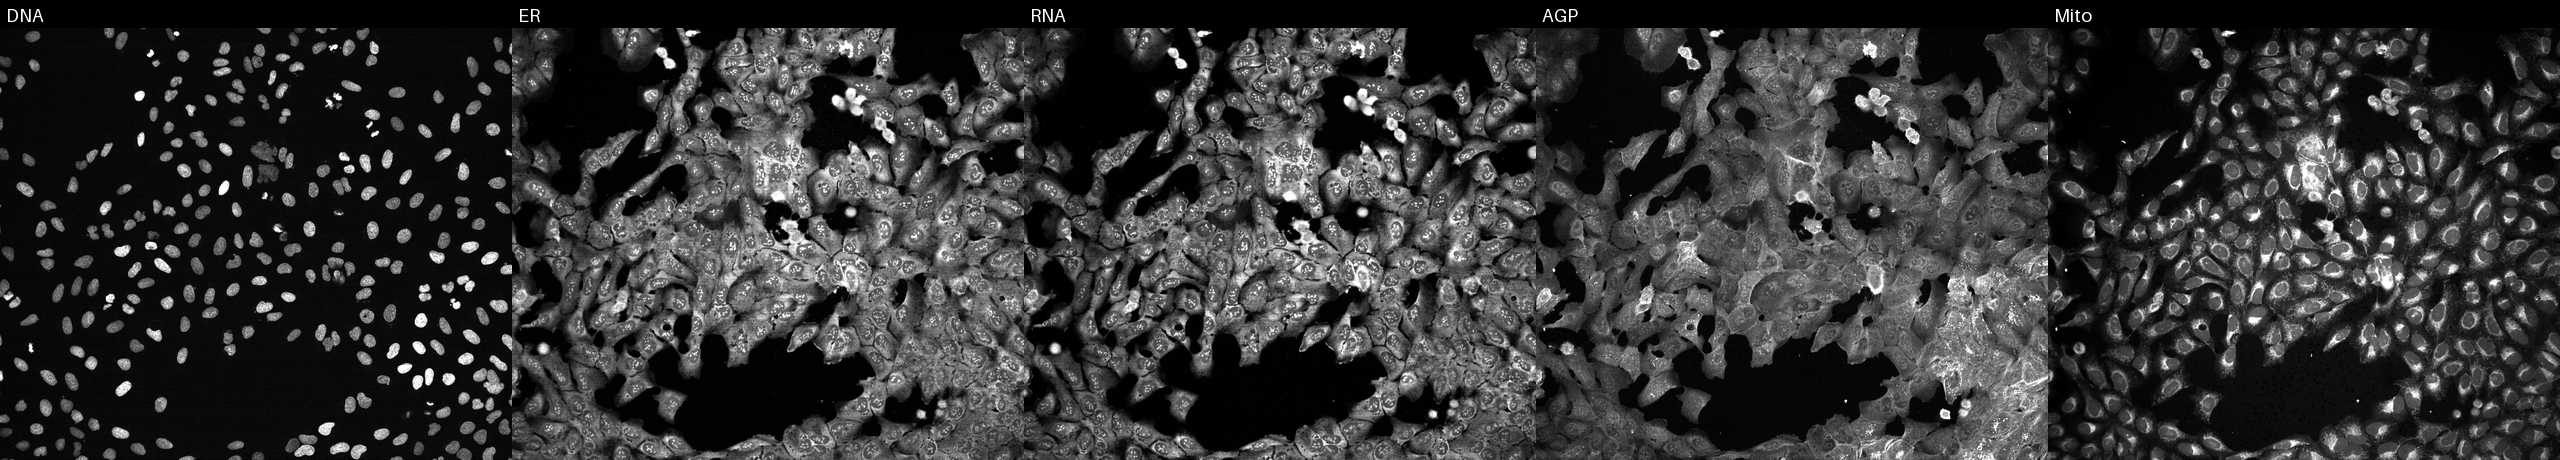
High-content fluorescence microscopy (Cell Painting). Cell line: U2OS. Perturbation: with SMARCB1 knocked out by CRISPR (JUMP id JCP2022_806633). From left to right: Hoechst 33342, concanavalin A, SYTO 14, phalloidin and WGA, MitoTracker.